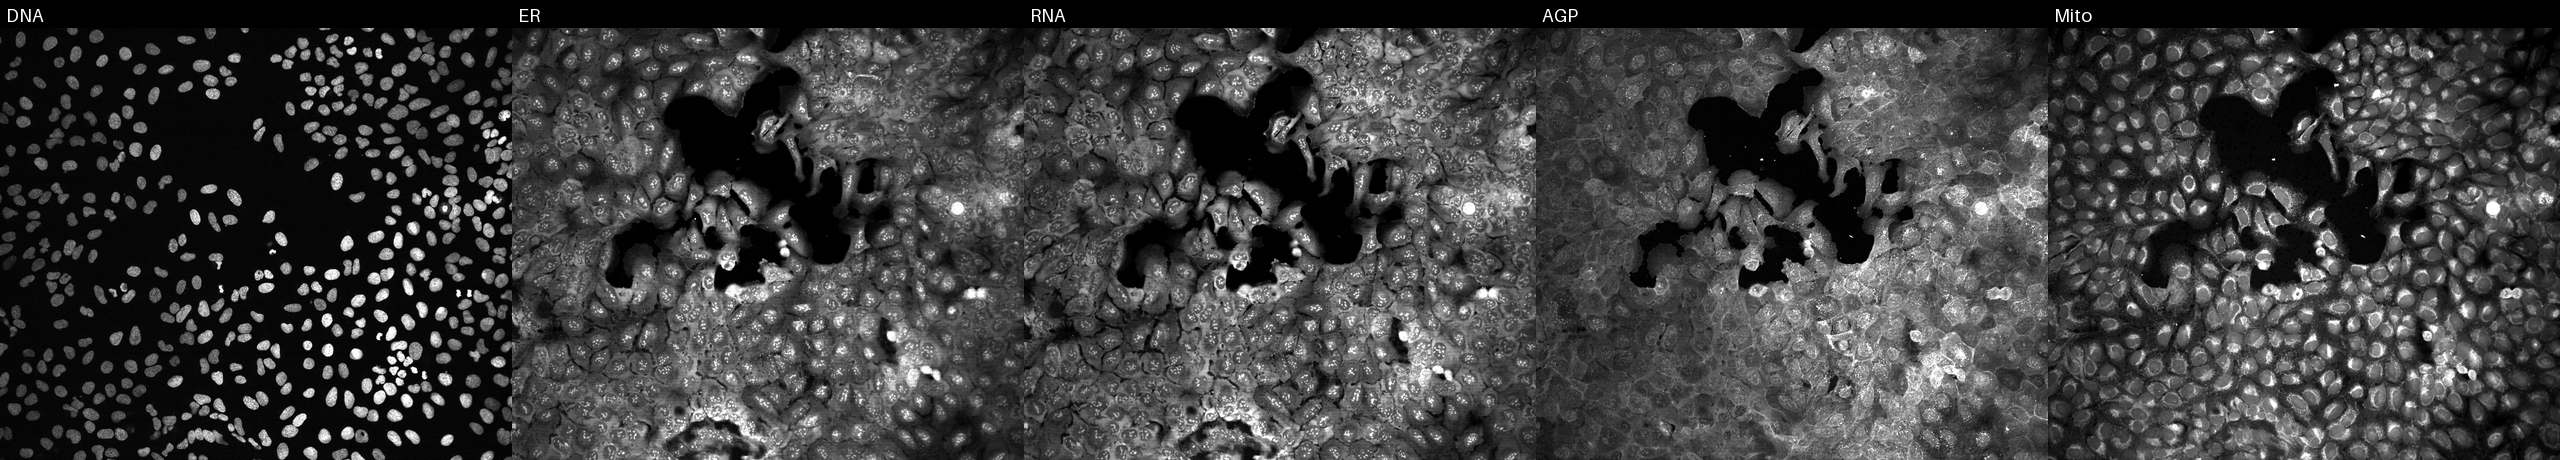
Panels show, left to right, DNA, ER, RNA, AGP, and Mito. U2OS osteosarcoma cells with a non-targeting CRISPR guide (negative control) (JUMP id JCP2022_800002). Cell Painting assay, JUMP-CP dataset. Source 13, plate CP-CC9-R5-01, well D02.